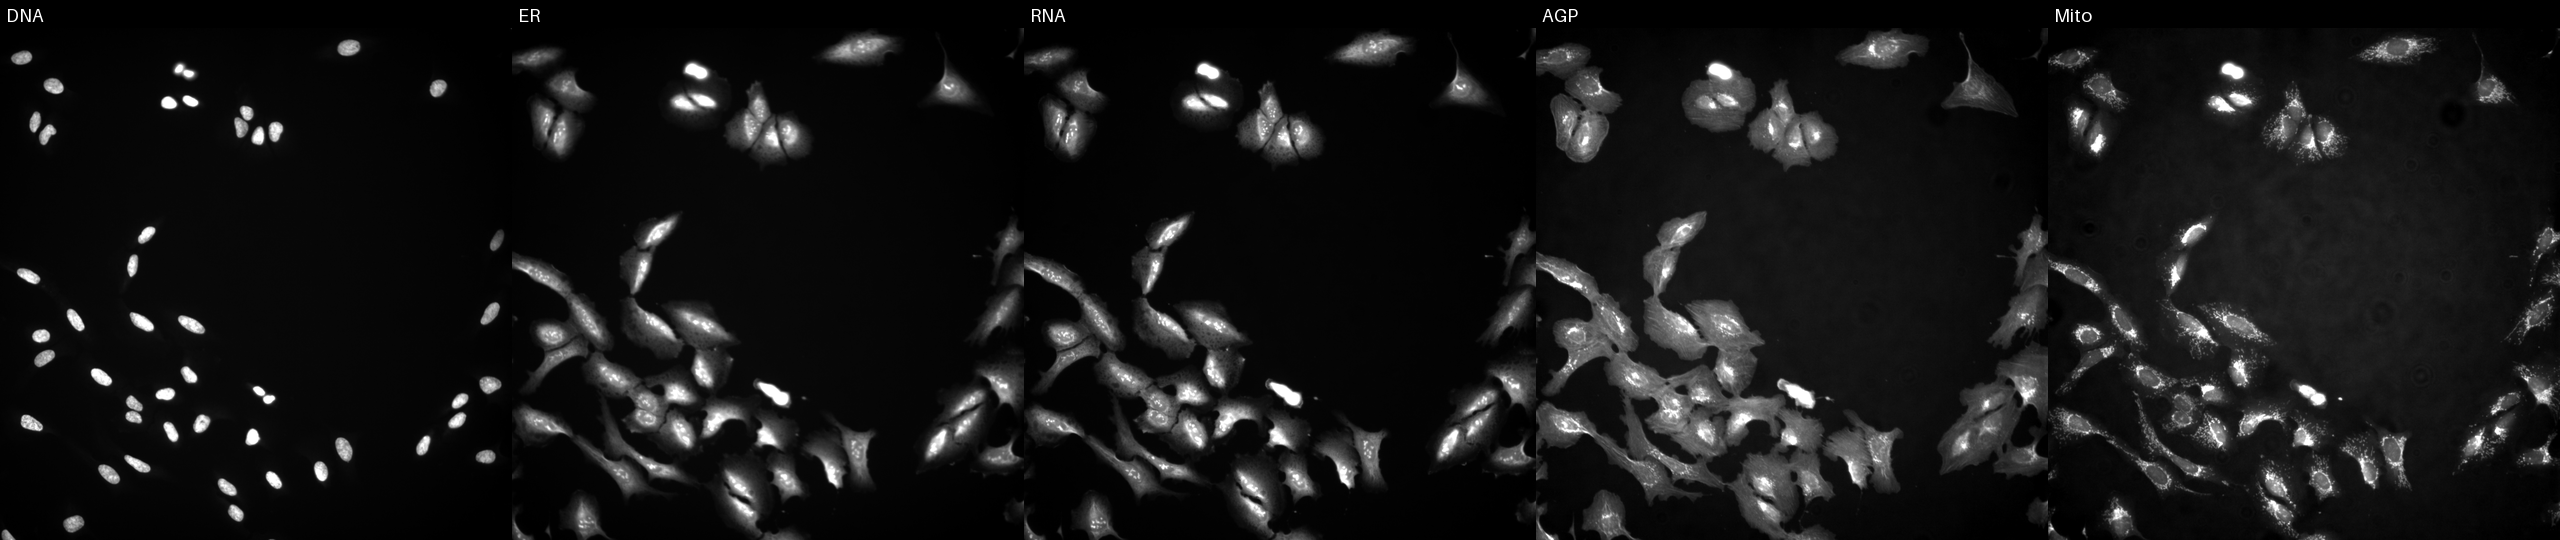
JUMP Cell Painting — ORF plate. U2OS cells transduced with an ORF construct for ZNF57 (JUMP id JCP2022_908860). Channels (left→right): DNA (nuclei); ER (endoplasmic reticulum); RNA (nucleoli and cytoplasmic RNA); AGP (actin cytoskeleton, Golgi, and plasma membrane); Mito (mitochondria). Source 4, plate BR00117035, well G12.